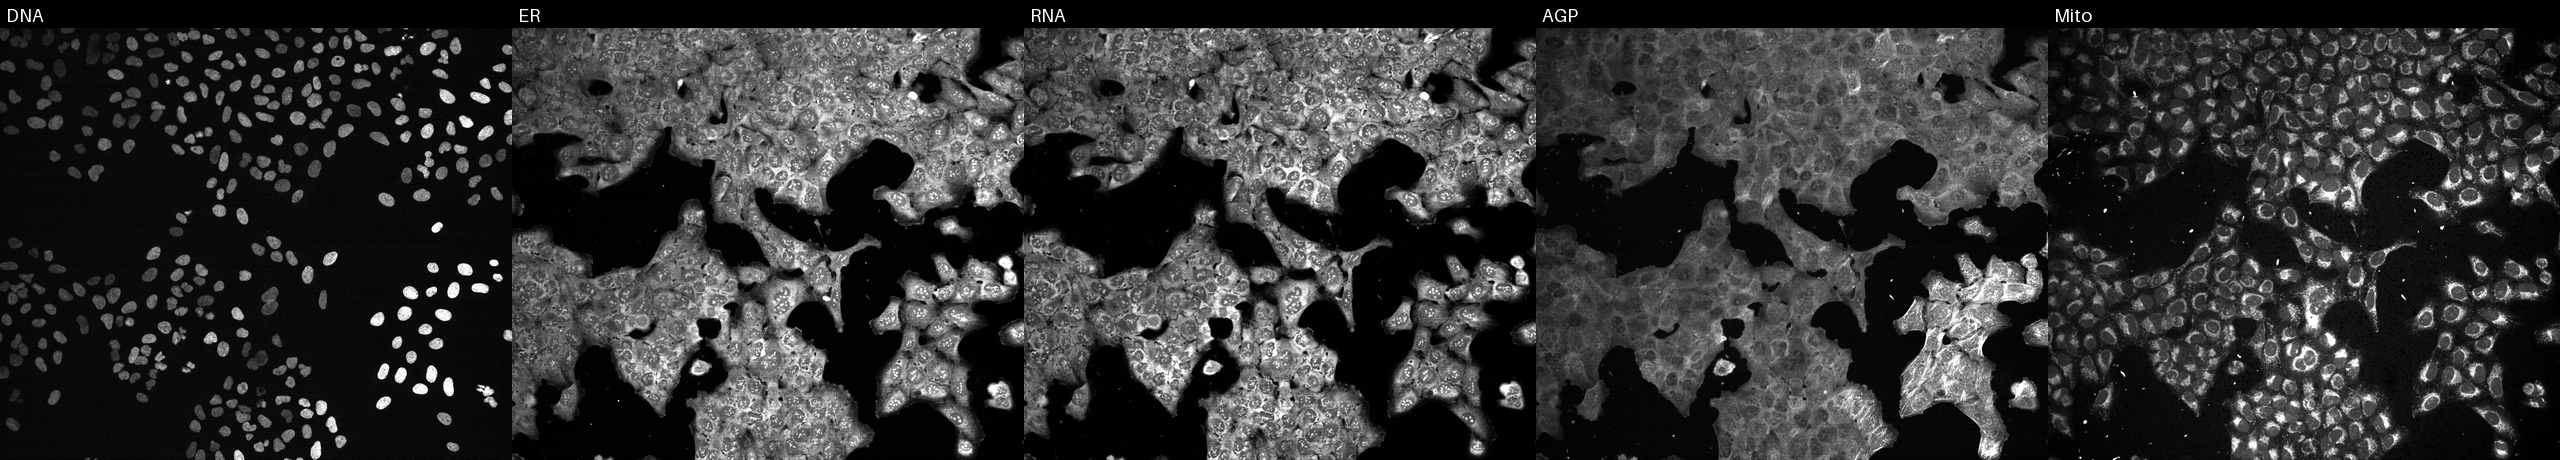
This image strip shows the five Cell Painting channels for a single field of U2OS cells treated with NVS-PAK1-1 (positive-control compound) (JUMP id JCP2022_064022). From left to right: DNA, ER, RNA, AGP, and Mito. Source 13, plate CP-CC9-R3-01, well F01.